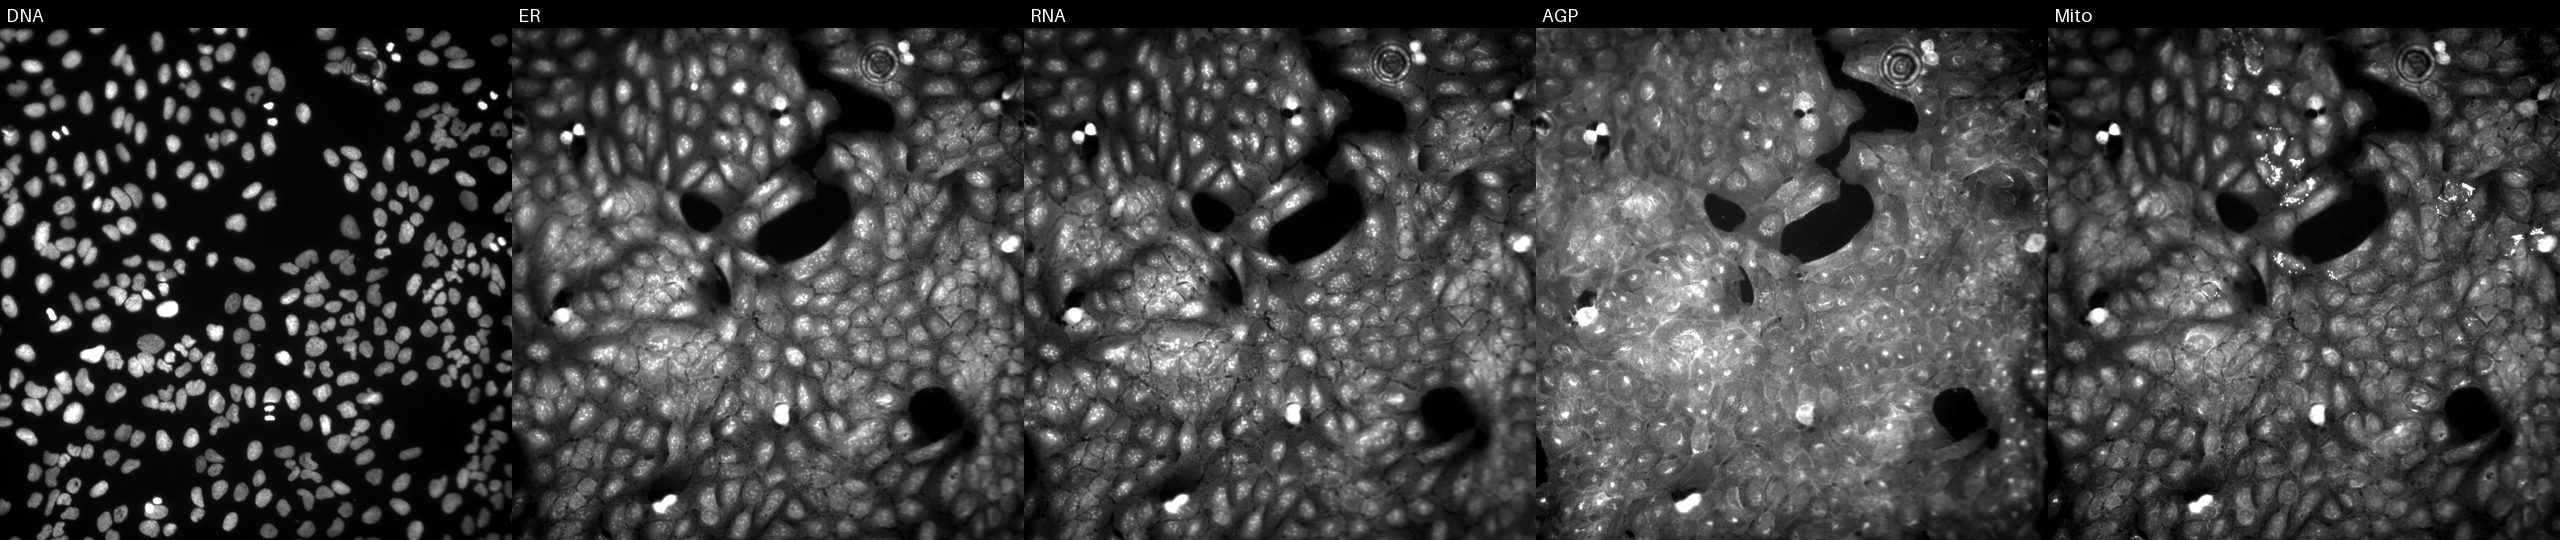
From left to right: DNA, ER, RNA, AGP, and Mito. U2OS osteosarcoma cells treated with a small-molecule compound (InChIKey DOVUDVHTQOCRIJ-UHFFFAOYSA-N). Cell Painting assay, JUMP-CP dataset. Source 9, plate GR00003382, well W43.